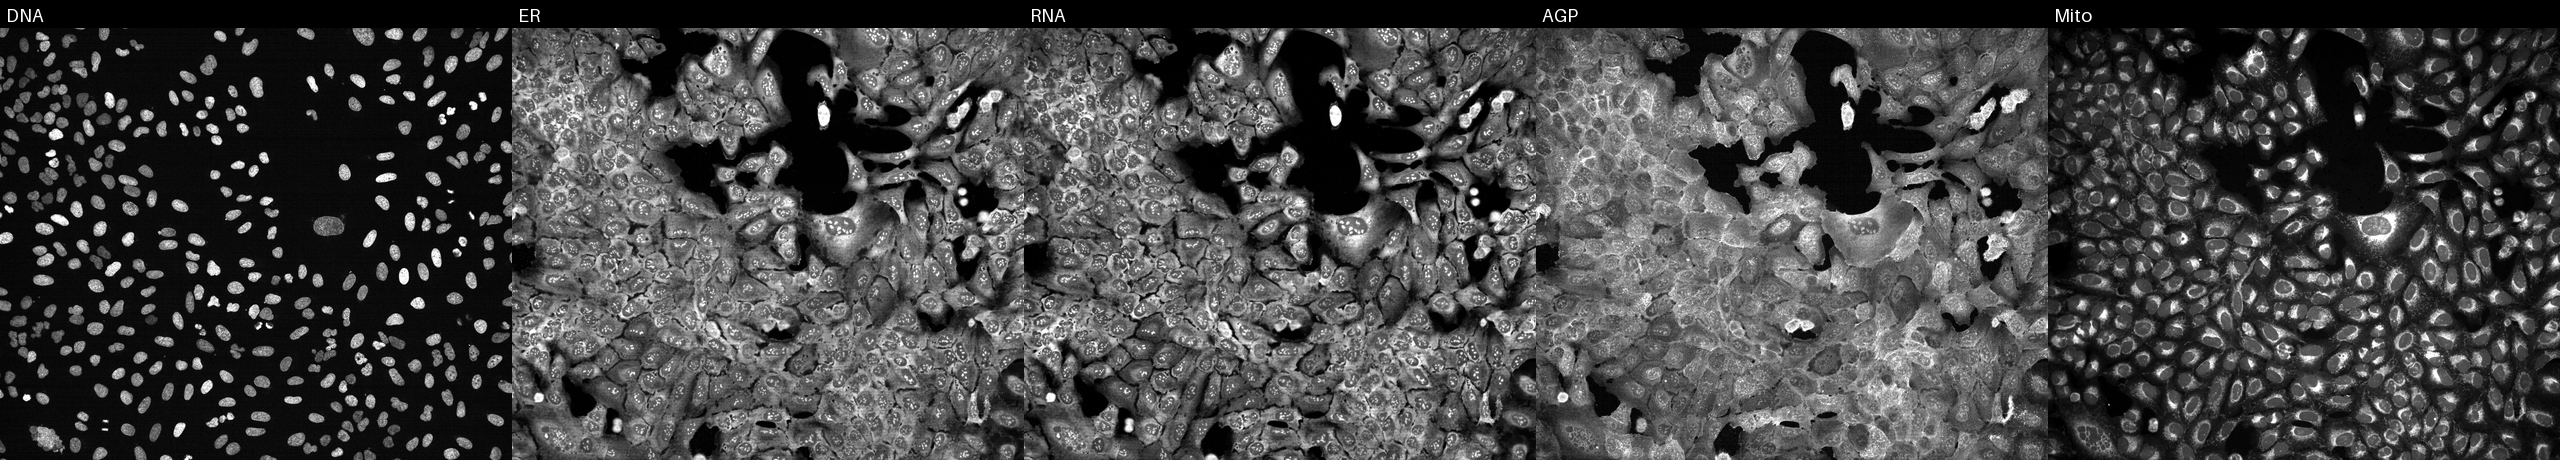
This image strip shows the five Cell Painting channels for a single field of U2OS cells following CRISPR knockout of UBASH3A. From left to right: DNA (nuclei); ER (endoplasmic reticulum); RNA (nucleoli and cytoplasmic RNA); AGP (actin cytoskeleton, Golgi, and plasma membrane); Mito (mitochondria).